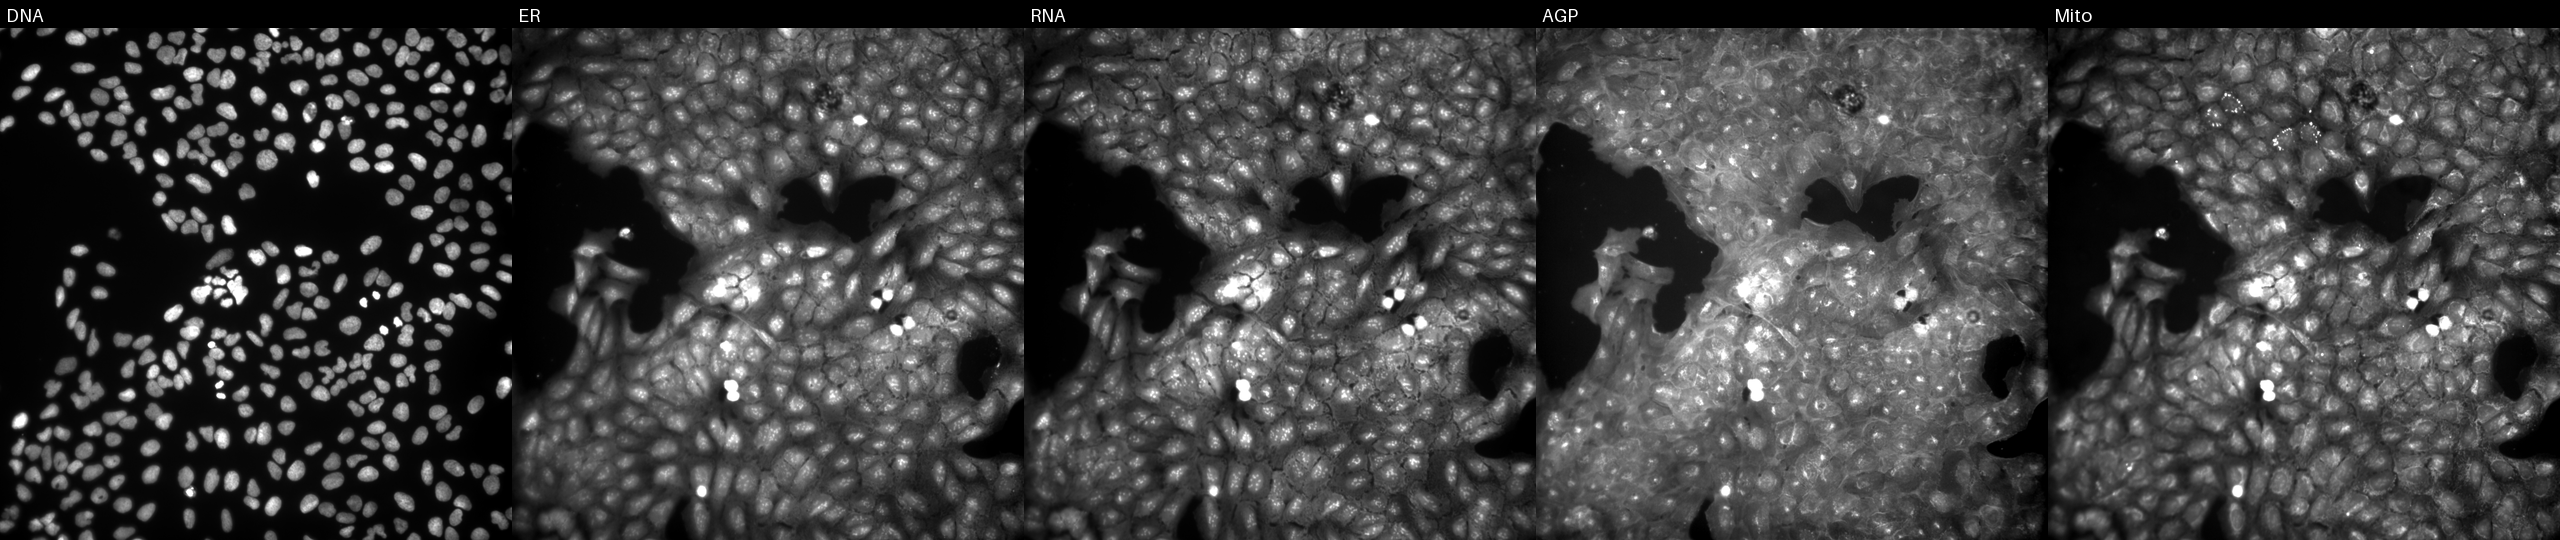
Five-channel Cell Painting image of U2OS cells exposed to a small-molecule compound. Panels show, left to right, Hoechst 33342, concanavalin A, SYTO 14, phalloidin and WGA, MitoTracker.